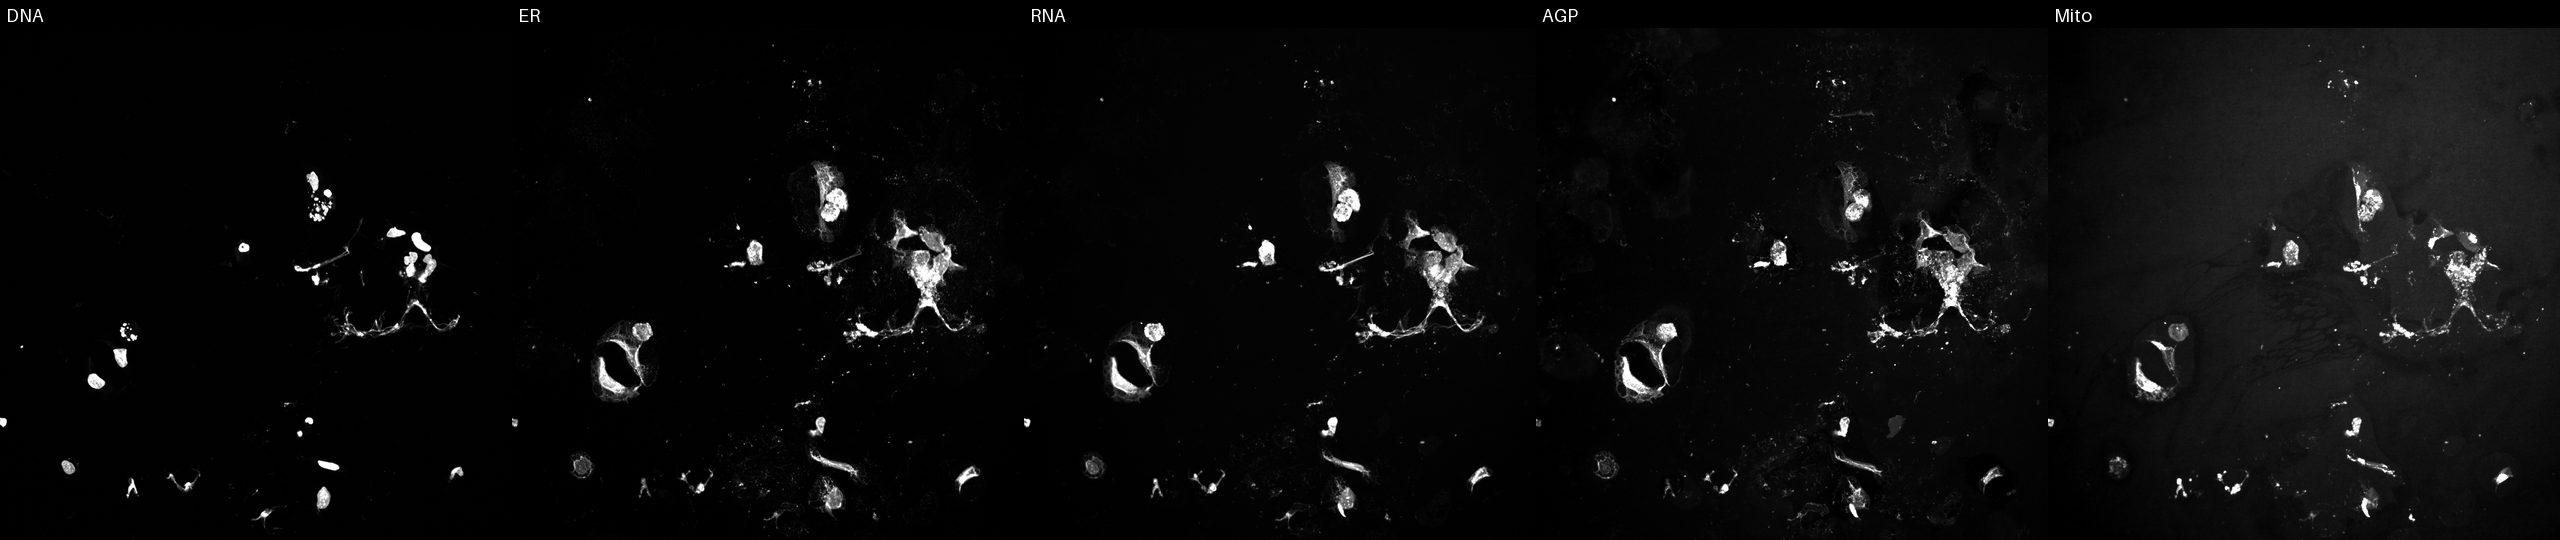
JUMP Cell Painting — TARGET2 plate. U2OS cells exposed to a small-molecule compound (InChIKey HGMSUJCQIUFZBJ-UHFFFAOYSA-N). The five panels, left to right, show DNA (nuclei); ER (endoplasmic reticulum); RNA (nucleoli and cytoplasmic RNA); AGP (actin cytoskeleton, Golgi, and plasma membrane); Mito (mitochondria).